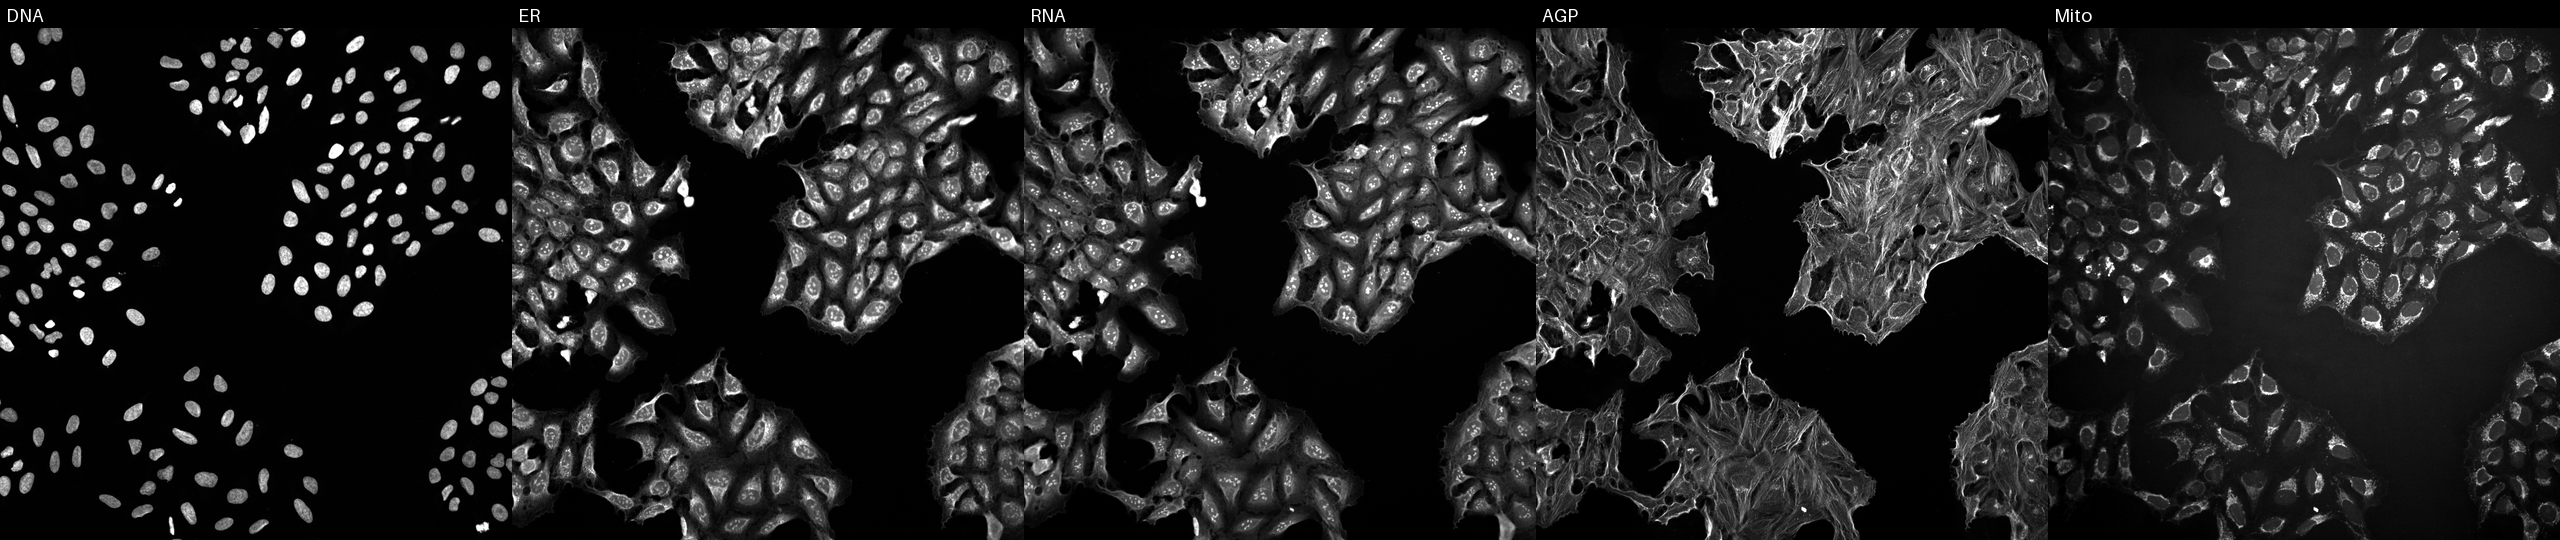
JUMP Cell Painting — TARGET2 plate. U2OS cells perturbed with a small-molecule compound (InChIKey ONIBWKKTOPOVIA-UHFFFAOYSA-N). From left to right: DNA, ER, RNA, AGP, and Mito. Source 10, plate Dest210727-153003, well M02.